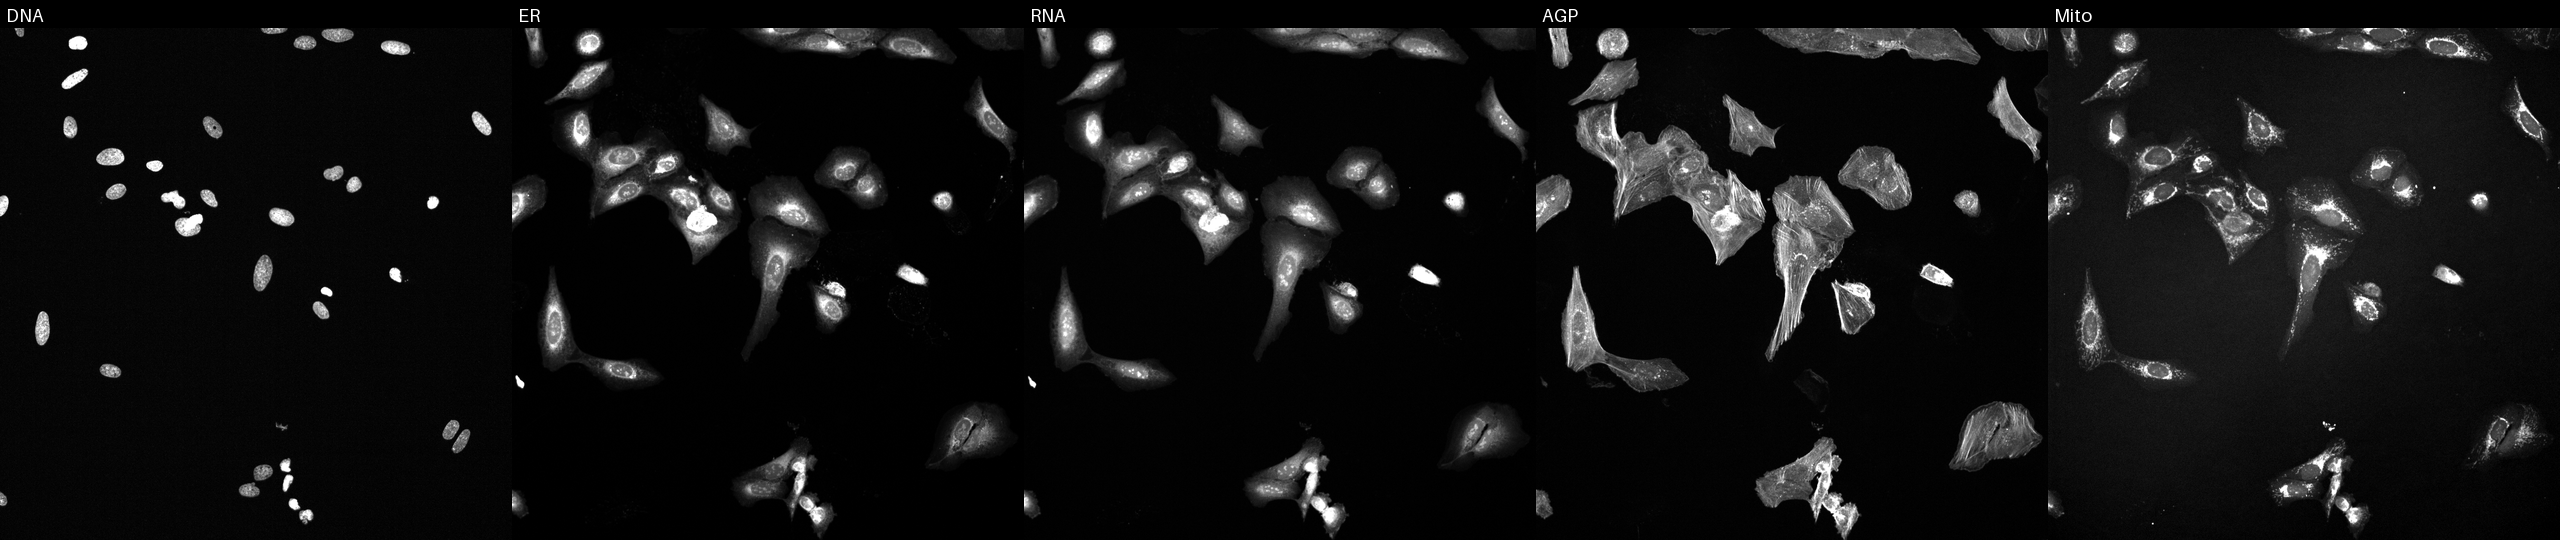
Panels show, left to right, DNA (nuclei); ER (endoplasmic reticulum); RNA (nucleoli and cytoplasmic RNA); AGP (actin cytoskeleton, Golgi, and plasma membrane); Mito (mitochondria). U2OS osteosarcoma cells perturbed with a small-molecule compound (InChIKey HUXYBQXJVXOMKX-UHFFFAOYSA-N). Cell Painting assay, JUMP-CP dataset. Source 6, plate 110000293081, well D05.